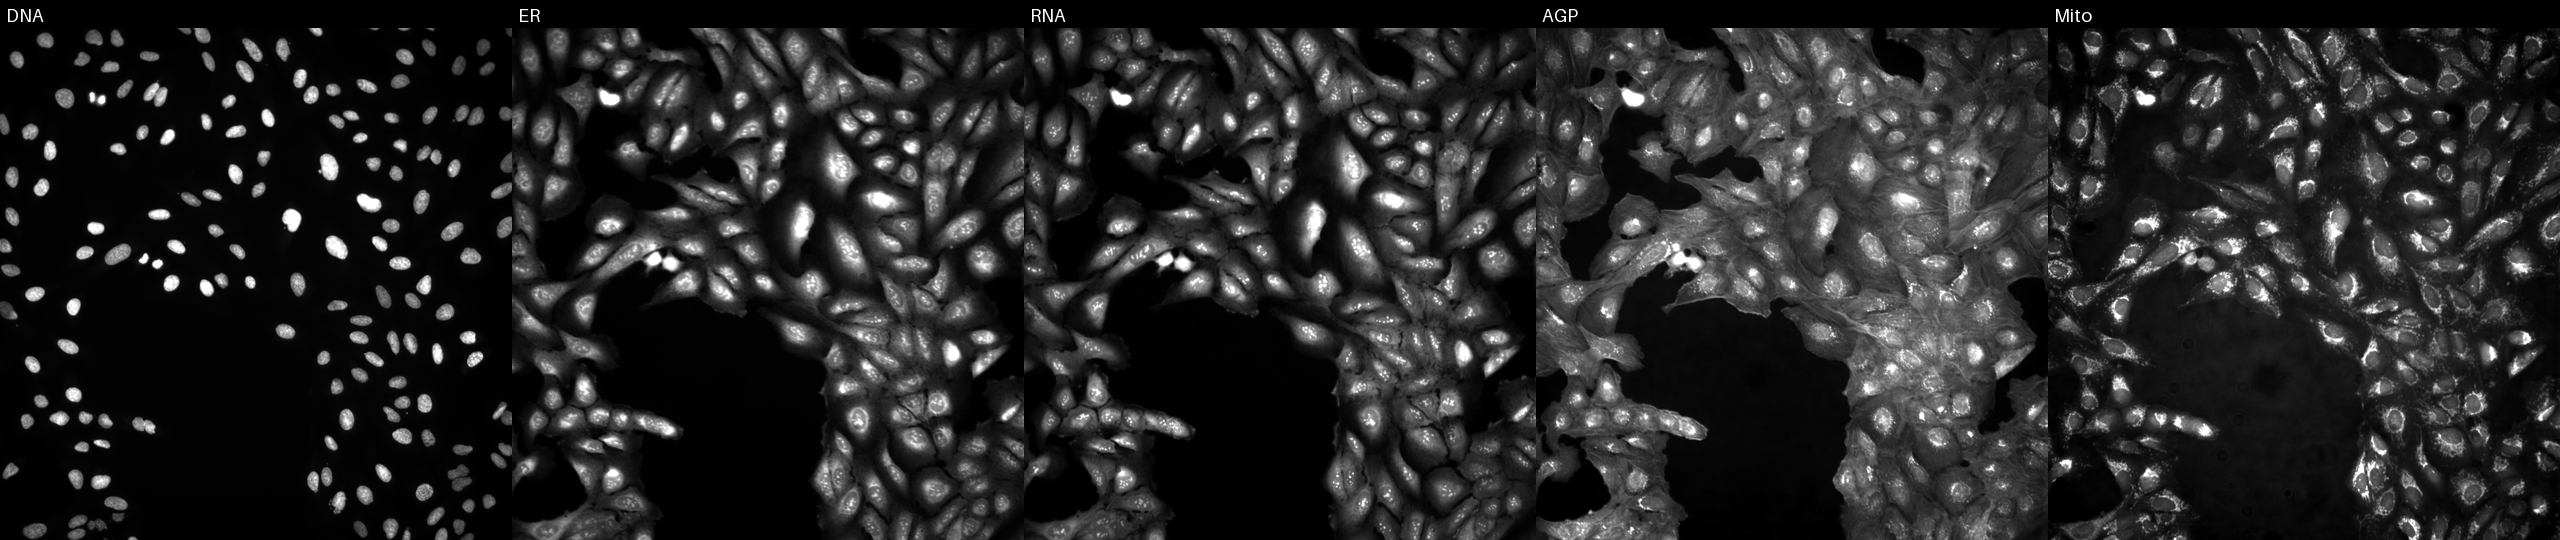
This image strip shows the five Cell Painting channels for a single field of U2OS cells untreated (empty-well control). From left to right: DNA (nuclei); ER (endoplasmic reticulum); RNA (nucleoli and cytoplasmic RNA); AGP (actin cytoskeleton, Golgi, and plasma membrane); Mito (mitochondria). Source 4, plate BR00124793, well D06.